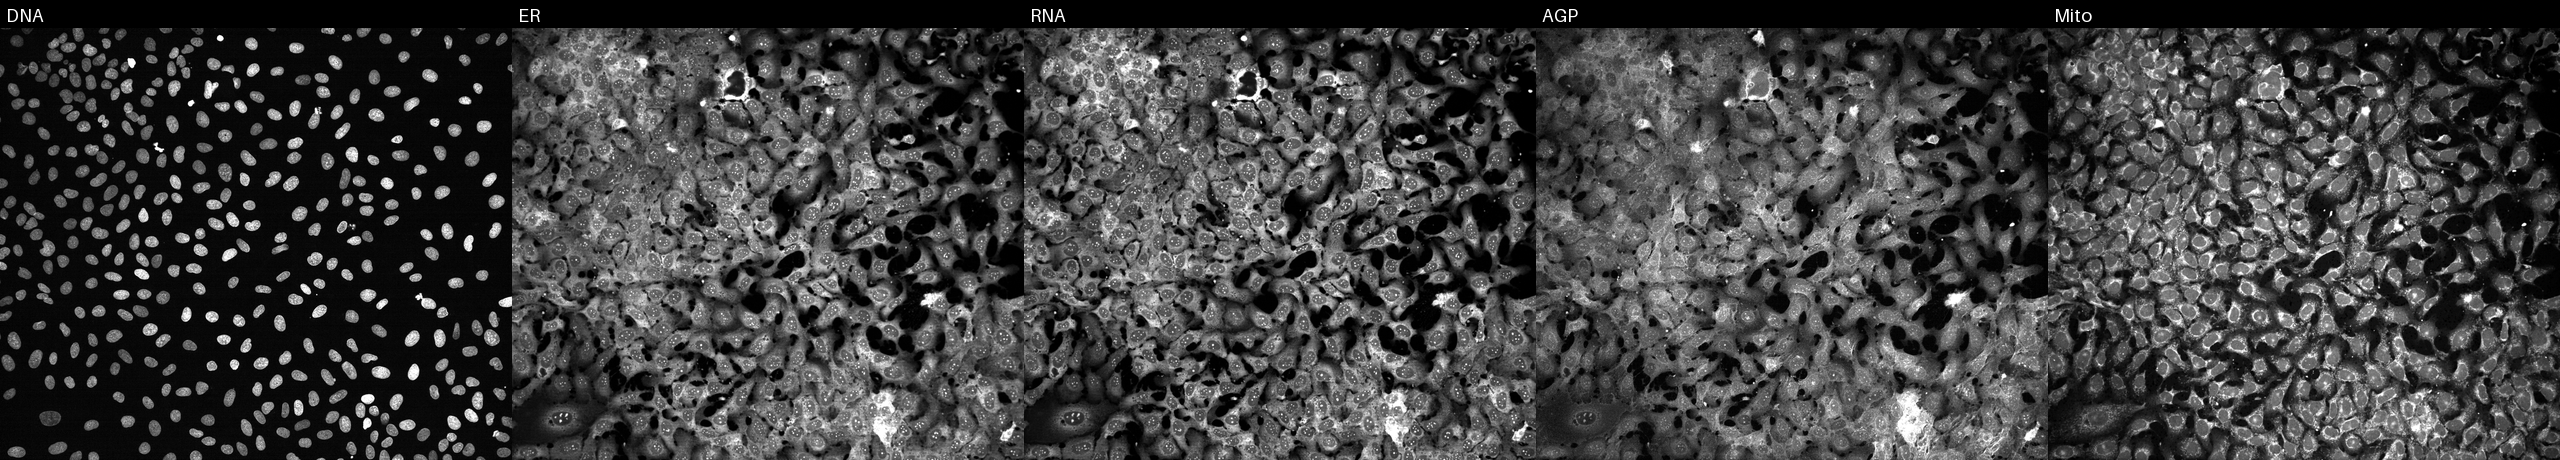
U2OS cells, Cell Painting assay, exposed to the positive-control compound FK-866. Panels show, left to right, DNA (nuclei); ER (endoplasmic reticulum); RNA (nucleoli and cytoplasmic RNA); AGP (actin cytoskeleton, Golgi, and plasma membrane); Mito (mitochondria). Each panel is percentile-stretched 16-bit fluorescence. Source 13, plate CP-CC9-R4-03, well P24.